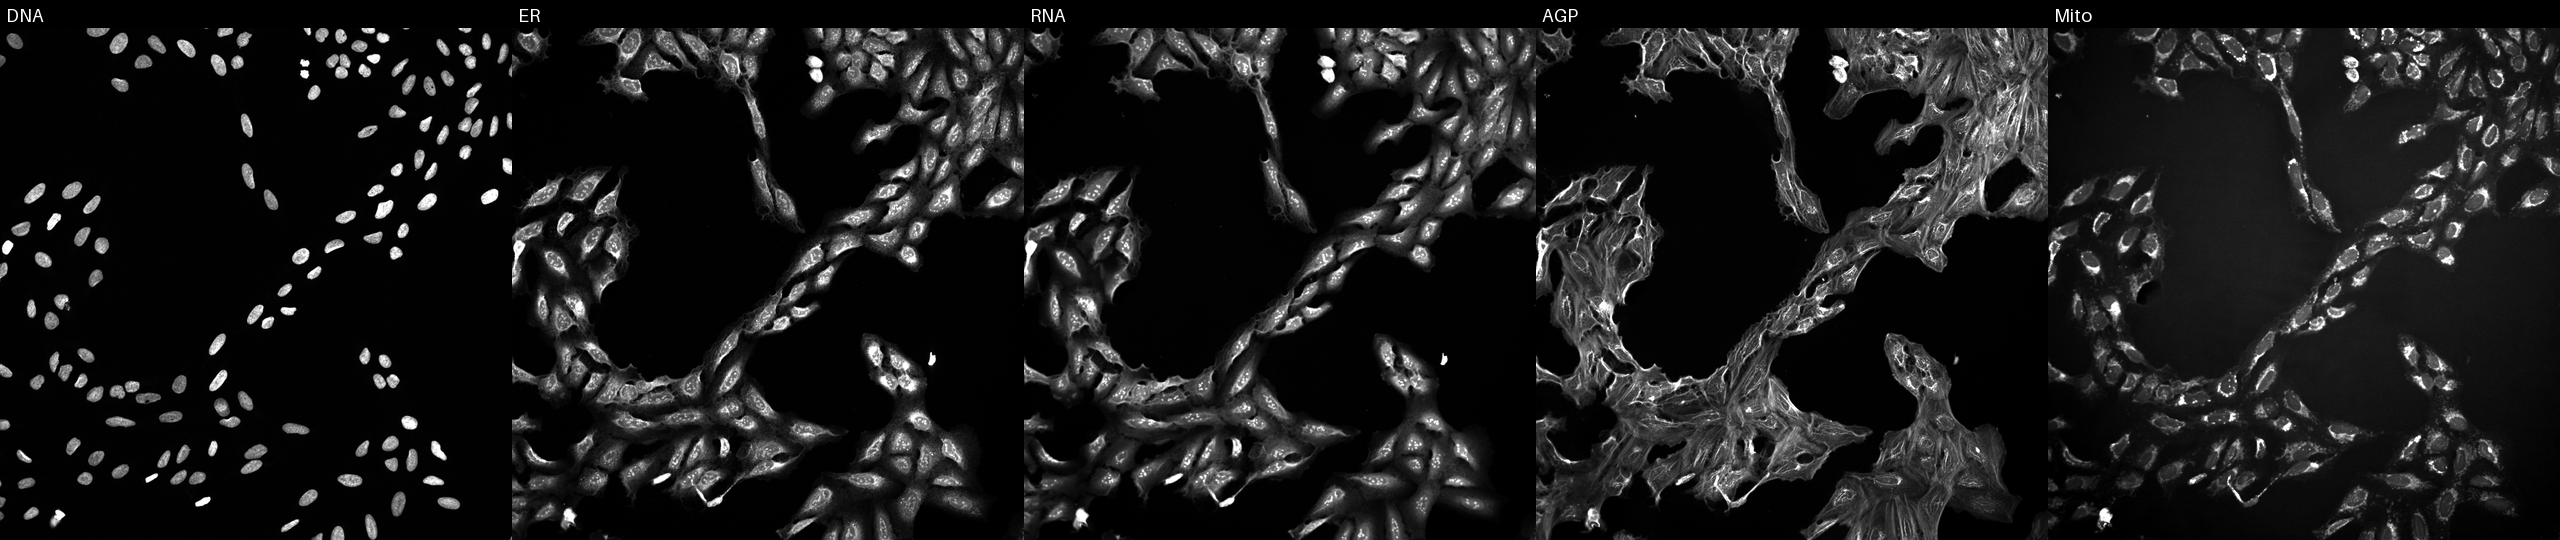
U2OS cells, Cell Painting assay, treated with a small-molecule compound (InChIKey FQUAFMNPXPXOJE-UHFFFAOYSA-N) [SMILES: COc1ccc(S(=O)(=O)Nc2c(C)cc(C)cc2C)cc1] (JUMP id JCP2022_022359). Panels show, left to right, Hoechst 33342, concanavalin A, SYTO 14, phalloidin and WGA, MitoTracker. Each panel is percentile-stretched 16-bit fluorescence.